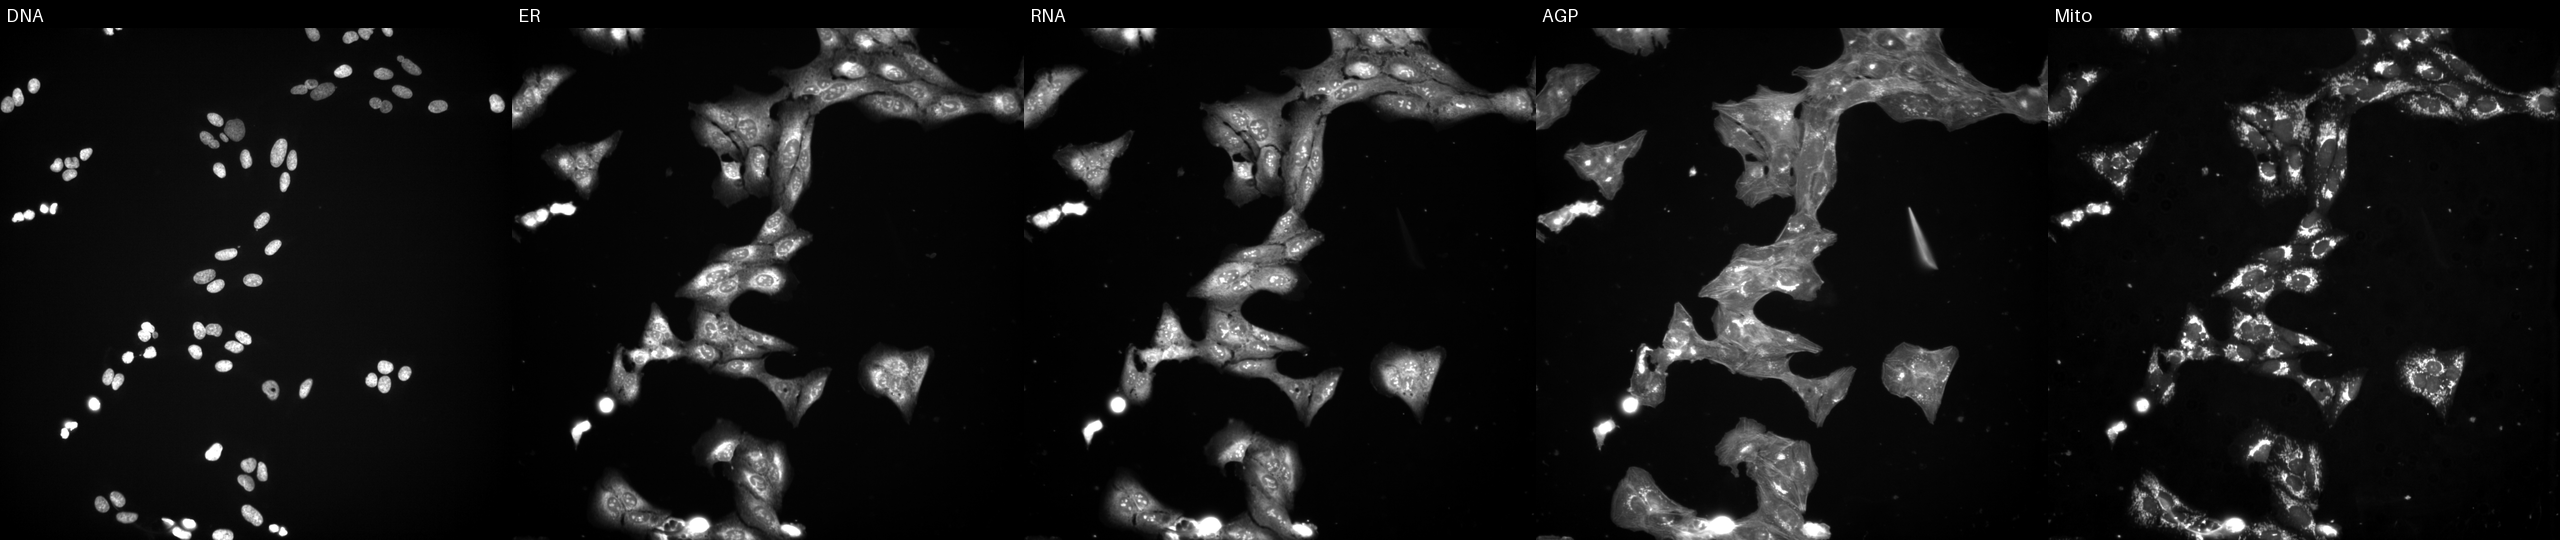
Five-channel Cell Painting image of U2OS cells treated with a small-molecule compound [SMILES: COc1cc(C(=O)NC(=S)Nc2cccc(NC(=O)c3ccccc3)c2)cc(OC)c1OC]. The five panels, left to right, show DNA, ER, RNA, AGP, and Mito. Source 3, plate BR5867b3, well E13.